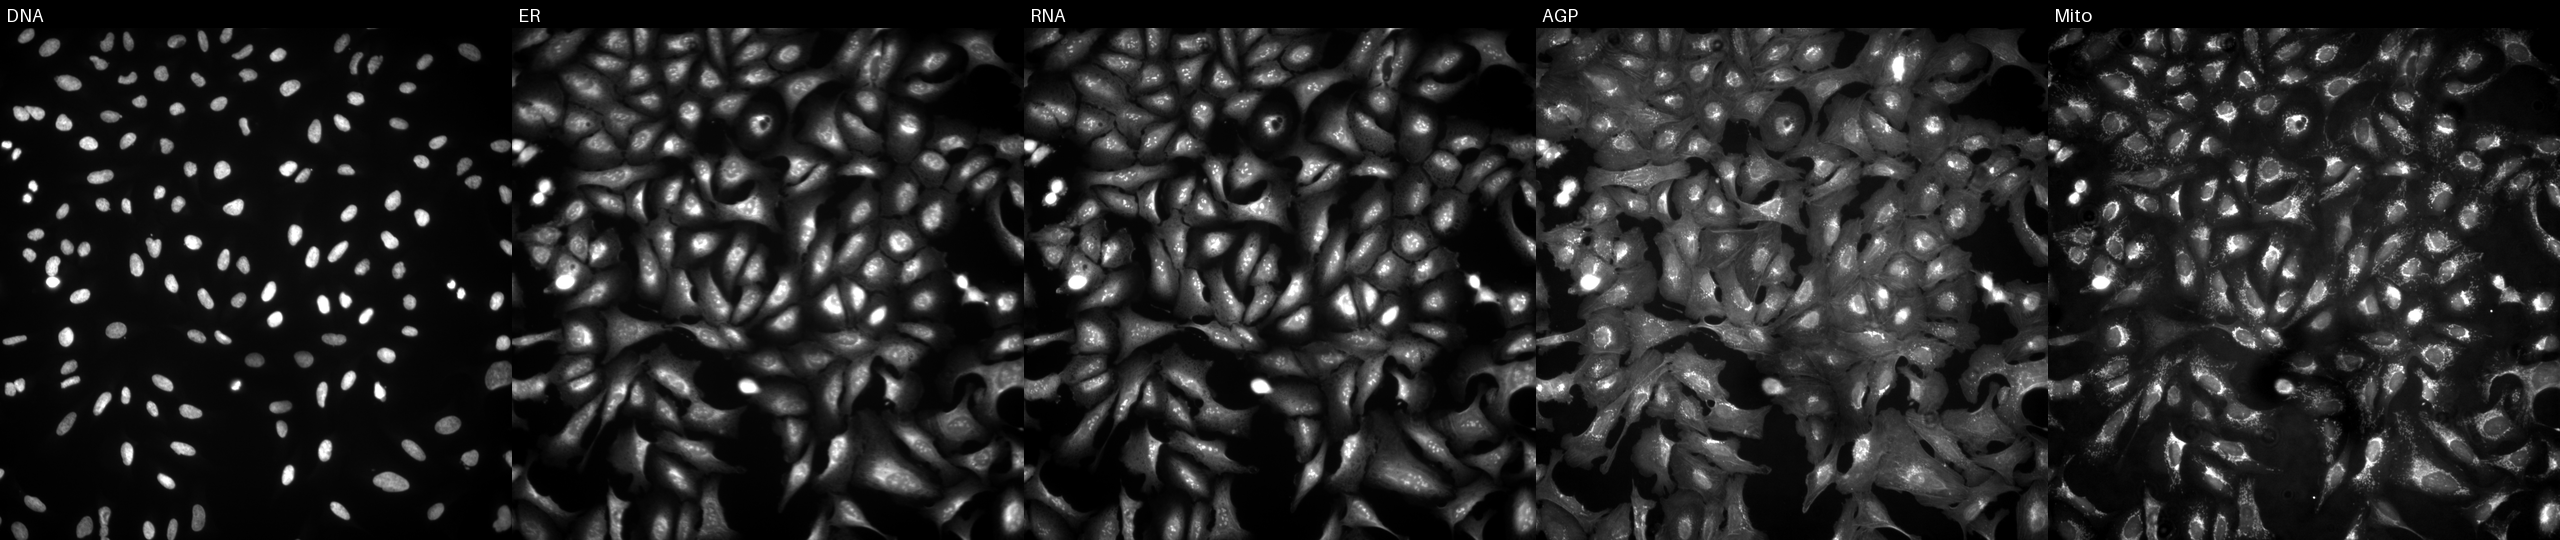
From left to right: DNA, ER, RNA, AGP, and Mito. U2OS osteosarcoma cells with NOTCH2NLA overexpressed (ORF) (JUMP id JCP2022_905228). Cell Painting assay, JUMP-CP dataset. Source 4, plate BR00124790, well N01.